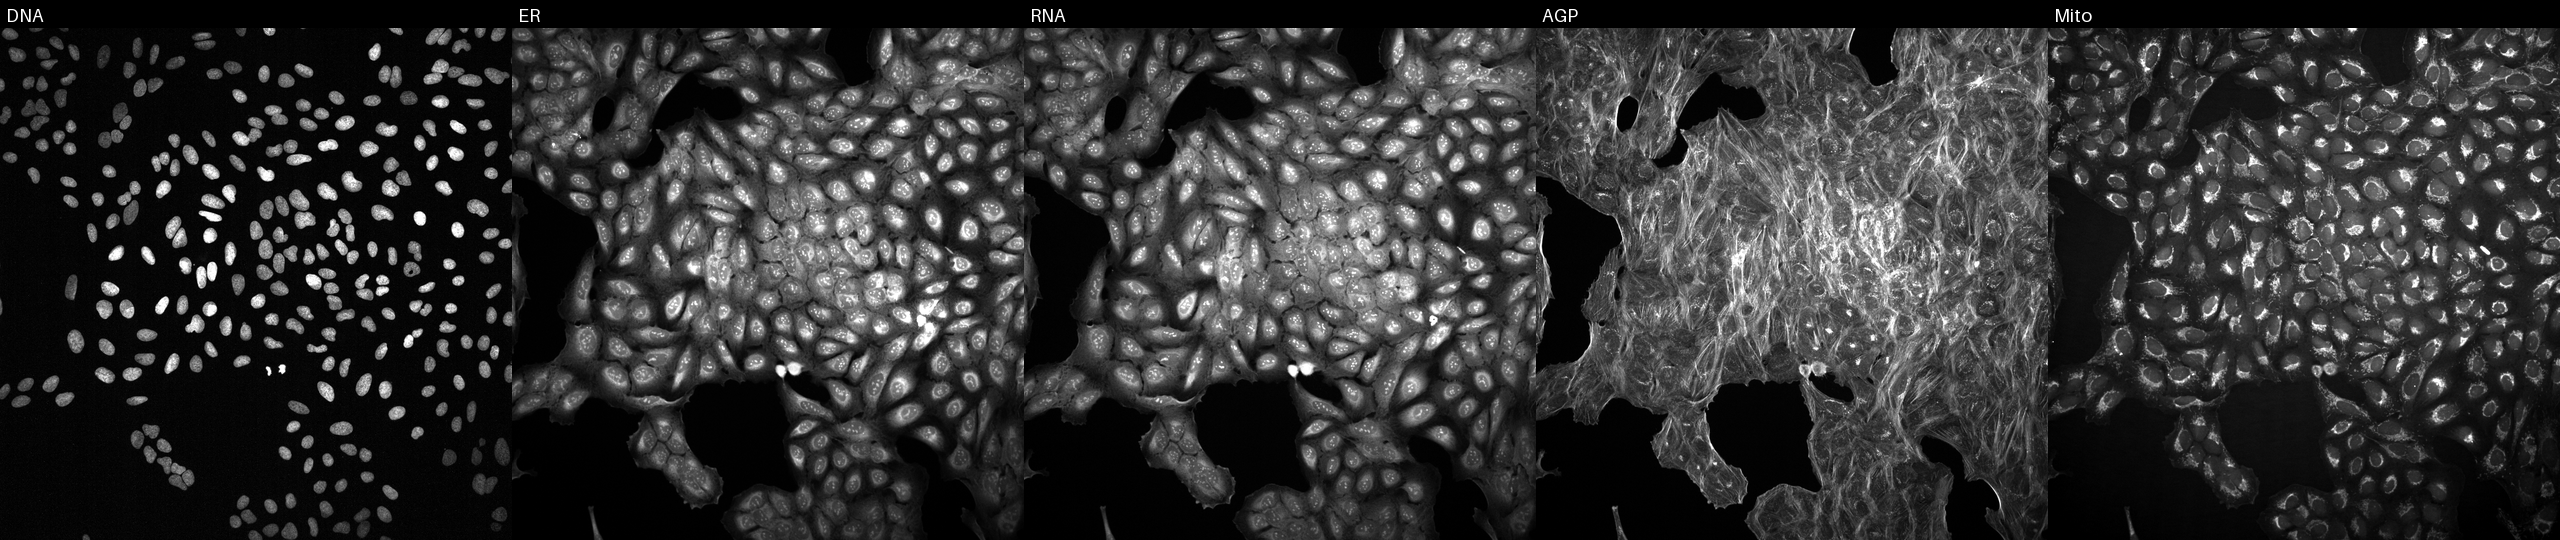
High-content fluorescence microscopy (Cell Painting). Cell line: U2OS. Perturbation: exposed to DMSO alone as a negative control. The five panels, left to right, show Hoechst 33342, concanavalin A, SYTO 14, phalloidin and WGA, MitoTracker. Source 2, plate 1053600674, well N06.